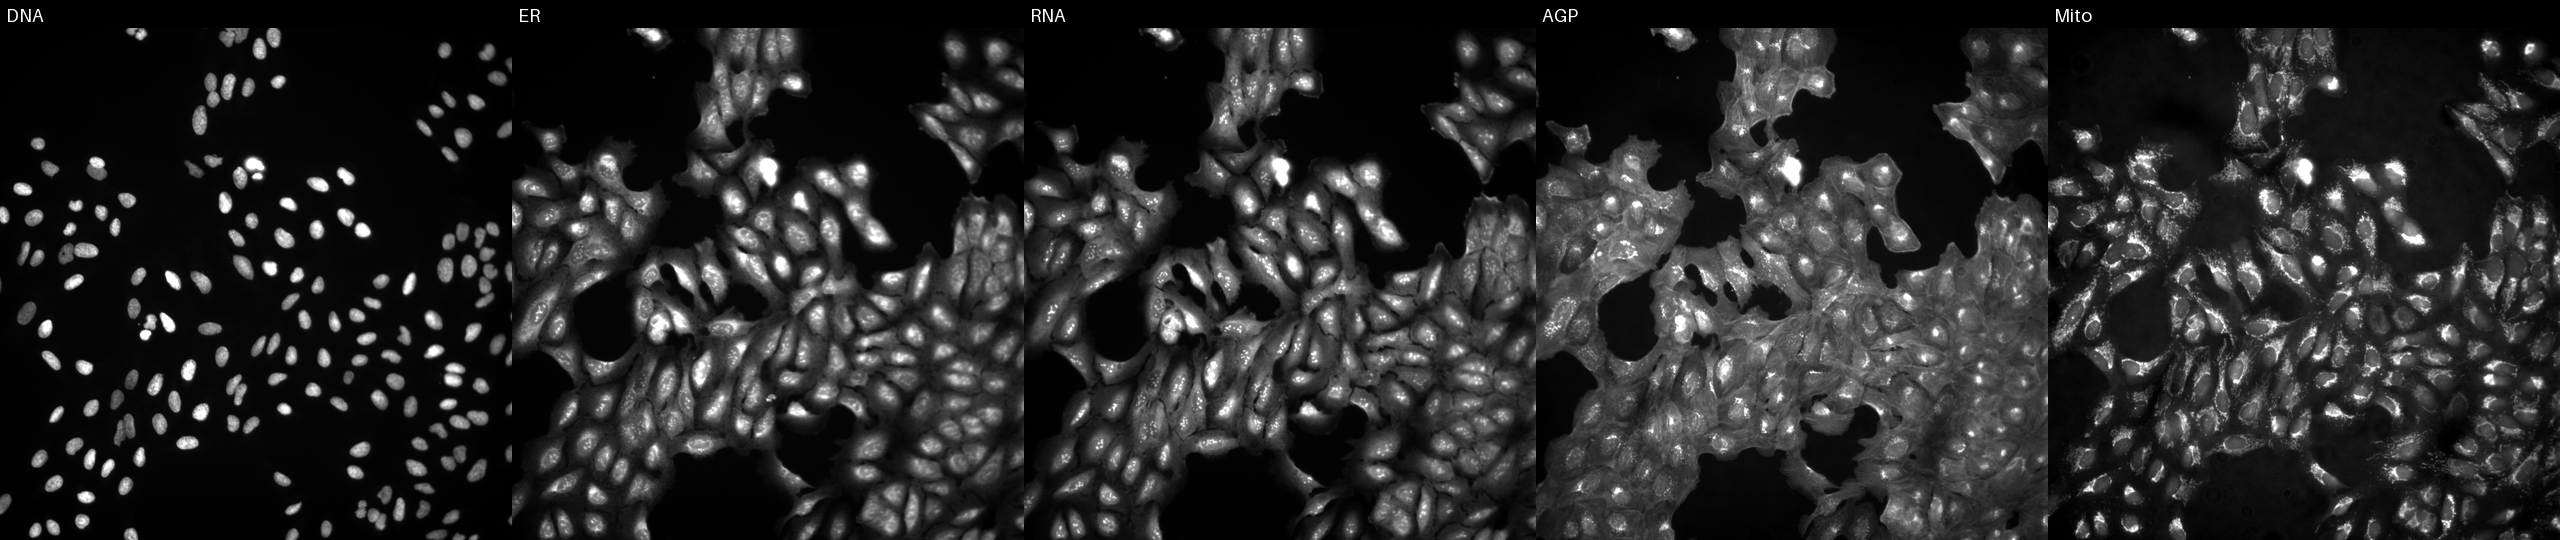
U2OS cells, Cell Painting assay, untreated (empty-well control). Panels show, left to right, DNA (nuclei); ER (endoplasmic reticulum); RNA (nucleoli and cytoplasmic RNA); AGP (actin cytoskeleton, Golgi, and plasma membrane); Mito (mitochondria). Each panel is percentile-stretched 16-bit fluorescence. Source 4, plate BR00123946, well I22.